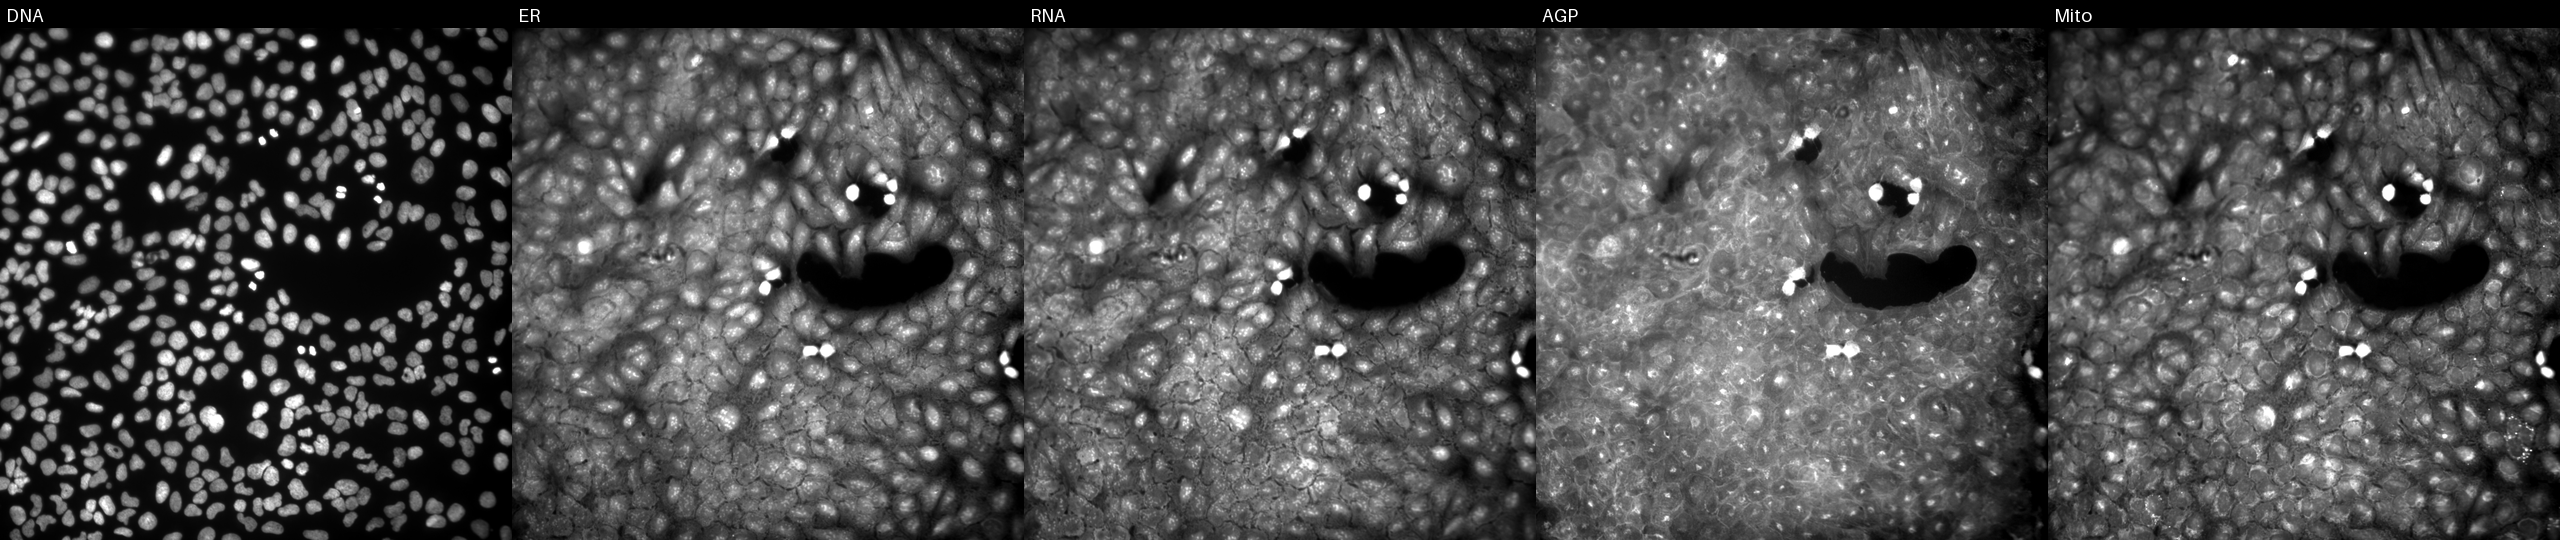
High-content fluorescence microscopy (Cell Painting). Cell line: U2OS. Perturbation: treated with a small-molecule compound (InChIKey KJQZSKKHQUTQOK-UHFFFAOYSA-N). The five panels, left to right, show DNA (nuclei); ER (endoplasmic reticulum); RNA (nucleoli and cytoplasmic RNA); AGP (actin cytoskeleton, Golgi, and plasma membrane); Mito (mitochondria).